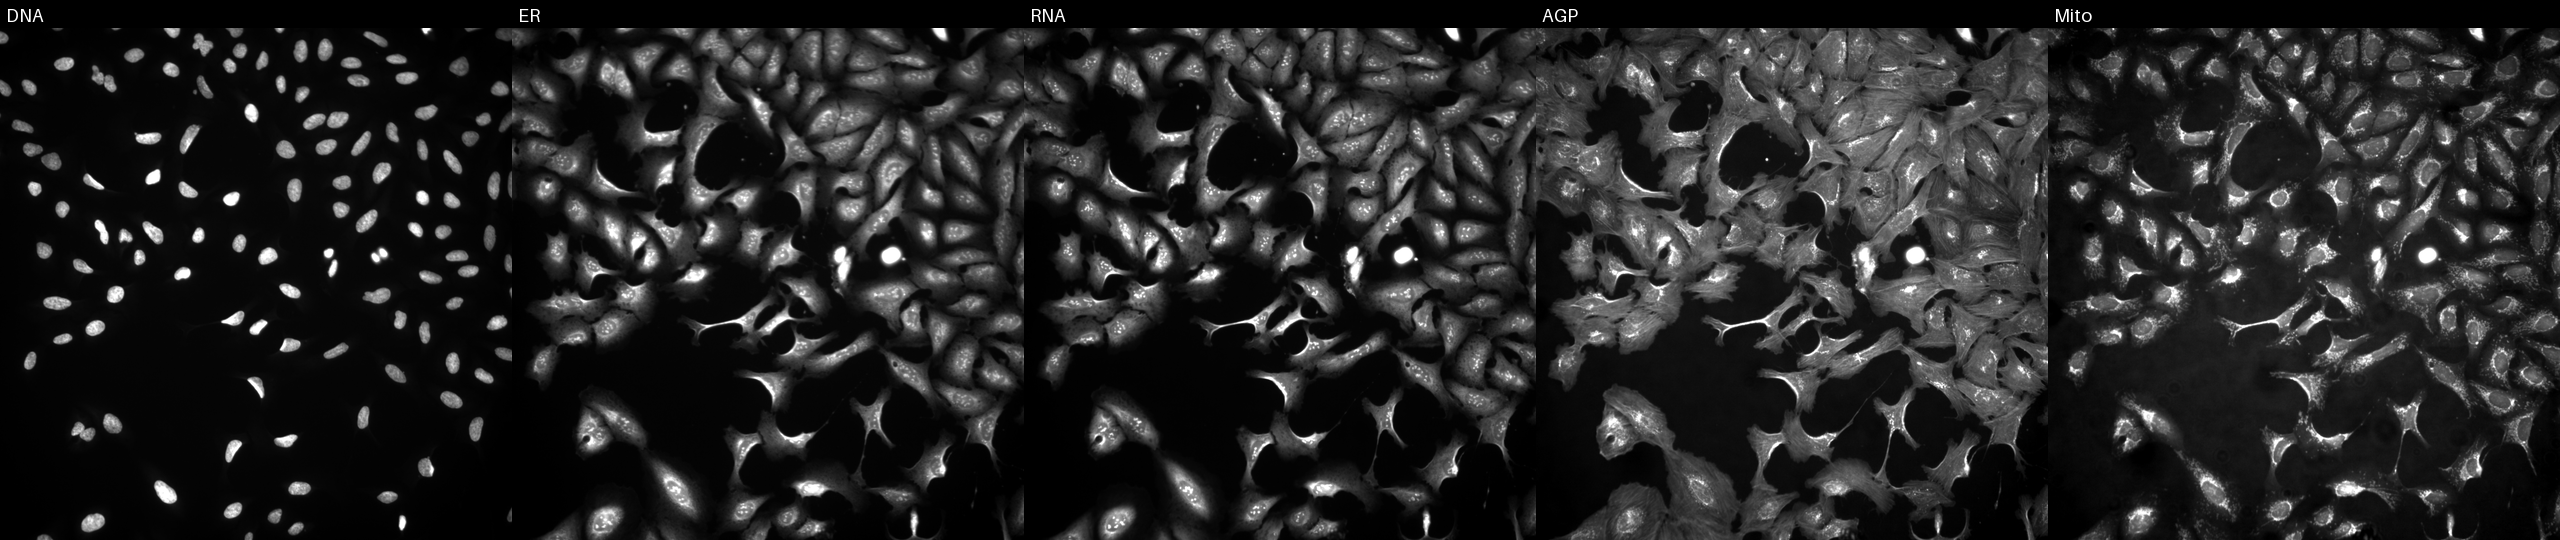
High-content fluorescence microscopy (Cell Painting). Cell line: U2OS. Perturbation: with OSTC overexpressed (ORF) (JUMP id JCP2022_909858). Channels (left→right): Hoechst 33342, concanavalin A, SYTO 14, phalloidin and WGA, MitoTracker.